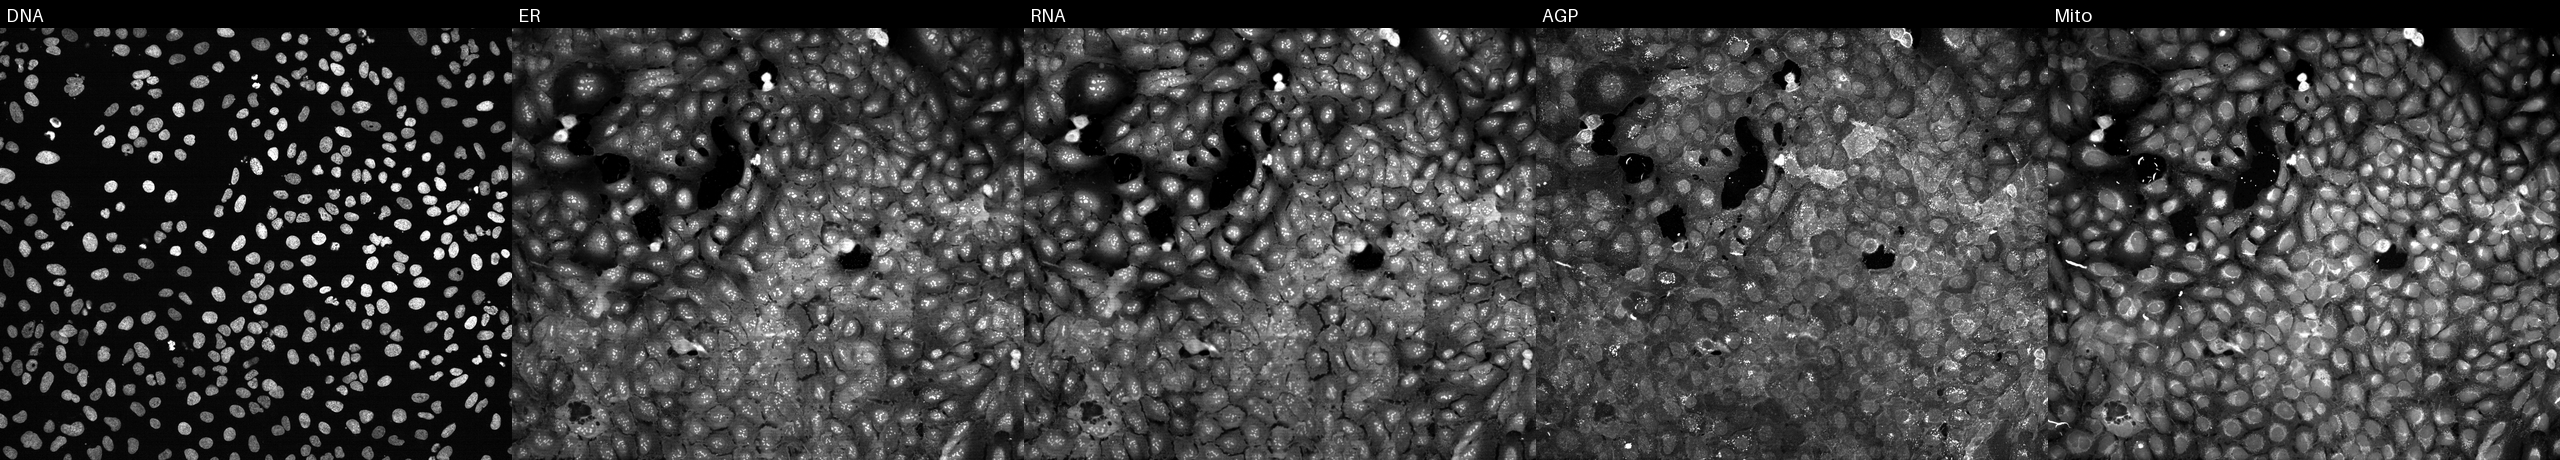
JUMP Cell Painting — CRISPR plate. U2OS cells following CRISPR knockout of SULF1 (JUMP id JCP2022_806874). From left to right: Hoechst 33342, concanavalin A, SYTO 14, phalloidin and WGA, MitoTracker. Source 13, plate CP-CC9-R1-01, well G03.